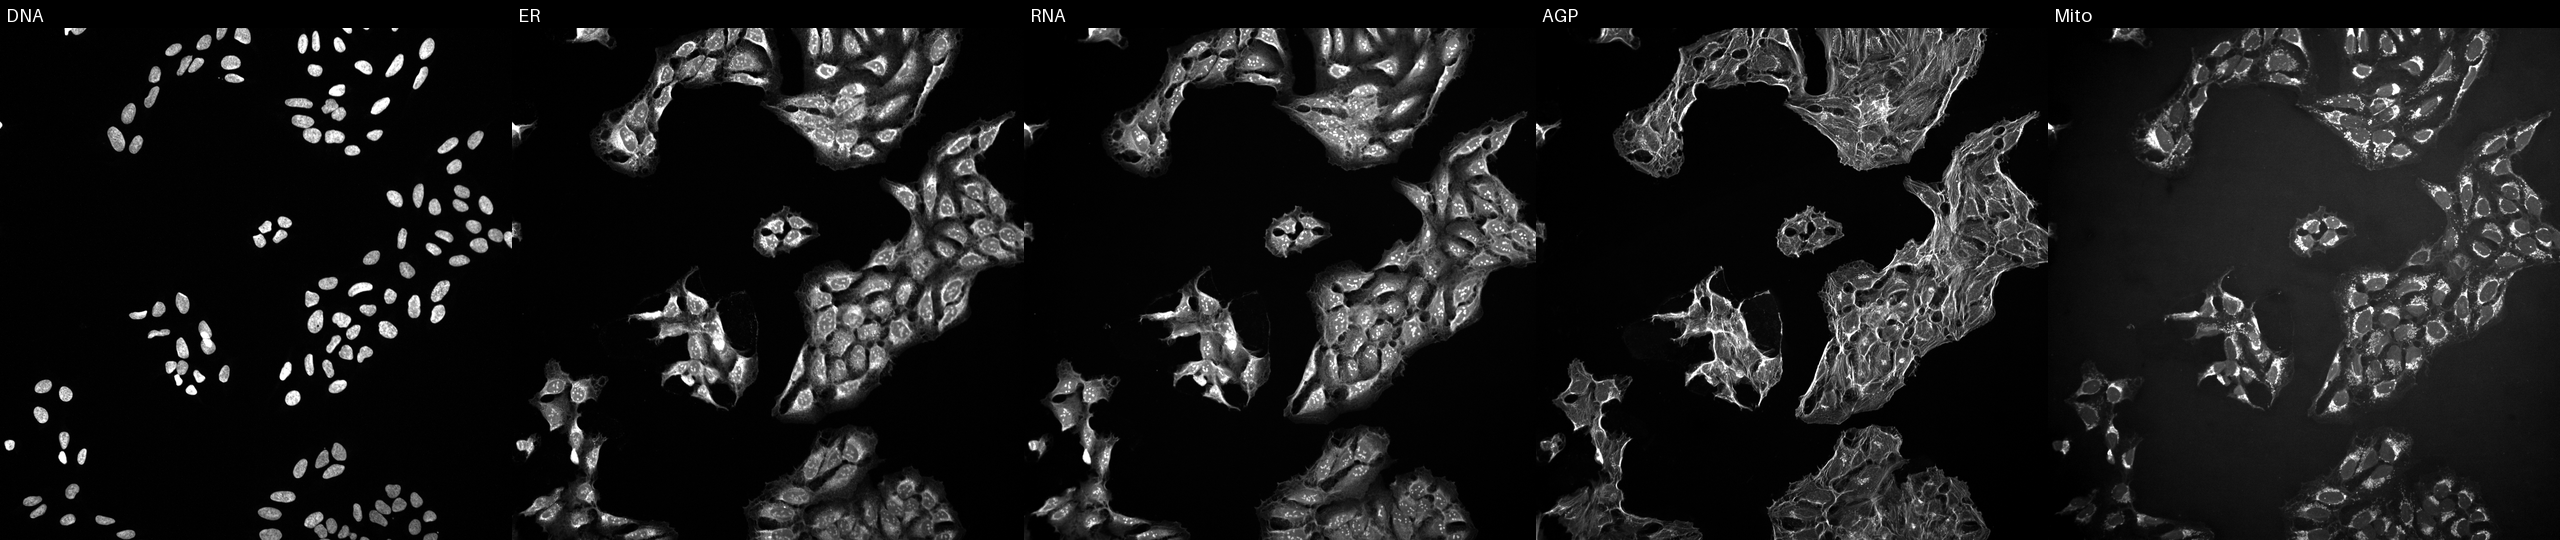
Five-channel Cell Painting image of U2OS cells treated with a small-molecule compound [SMILES: Oc1ccc(-c2nc(-c3ccc(F)cc3)c(-c3ccncc3)[nH]2)cc1] (JUMP id JCP2022_073458). Panels show, left to right, DNA (nuclei); ER (endoplasmic reticulum); RNA (nucleoli and cytoplasmic RNA); AGP (actin cytoskeleton, Golgi, and plasma membrane); Mito (mitochondria). Source 10, plate Dest210727-153003, well M12.